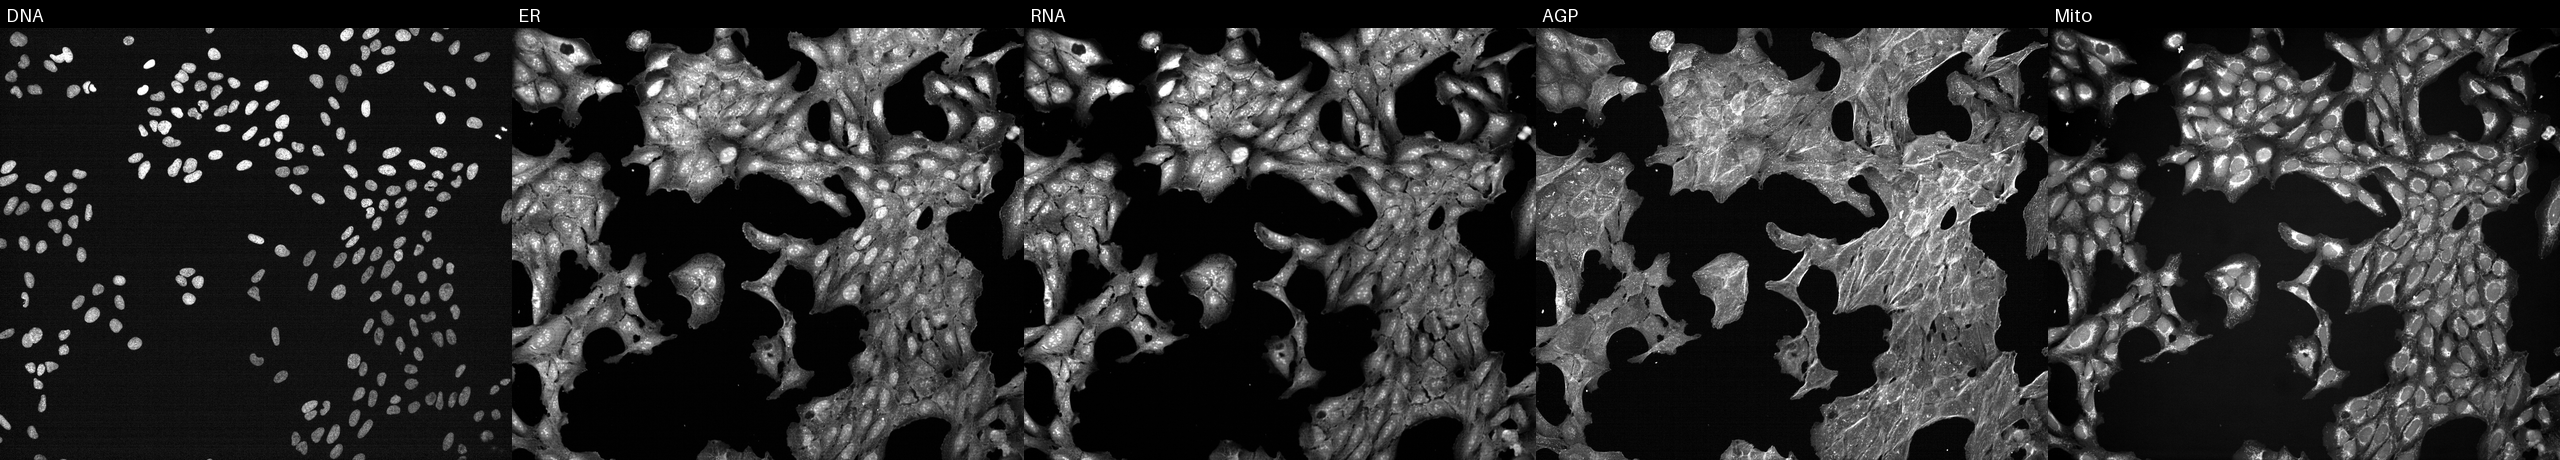
JUMP Cell Painting — TARGET2 plate. U2OS cells treated with dexamethasone (positive-control compound) (JUMP id JCP2022_025848). The five panels, left to right, show Hoechst 33342, concanavalin A, SYTO 14, phalloidin and WGA, MitoTracker. Source 7, plate CP3-SC1-25, well H24.